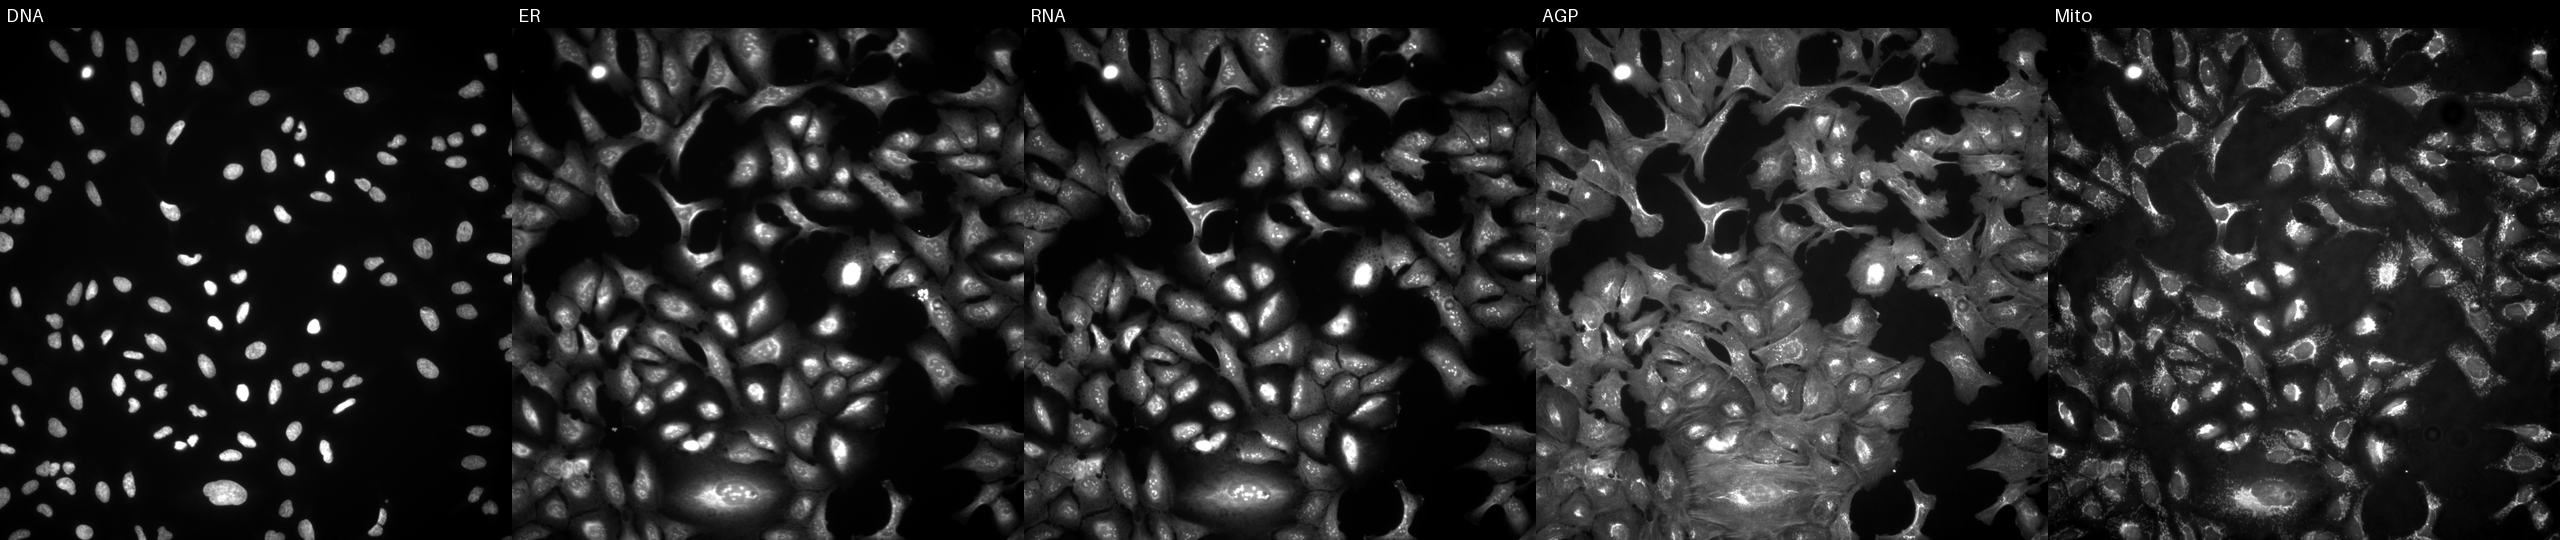
Channels (left→right): Hoechst 33342, concanavalin A, SYTO 14, phalloidin and WGA, MitoTracker. U2OS osteosarcoma cells overexpressing RPS26 via ORF transduction. Cell Painting assay, JUMP-CP dataset. Source 4, plate BR00123509, well D06.